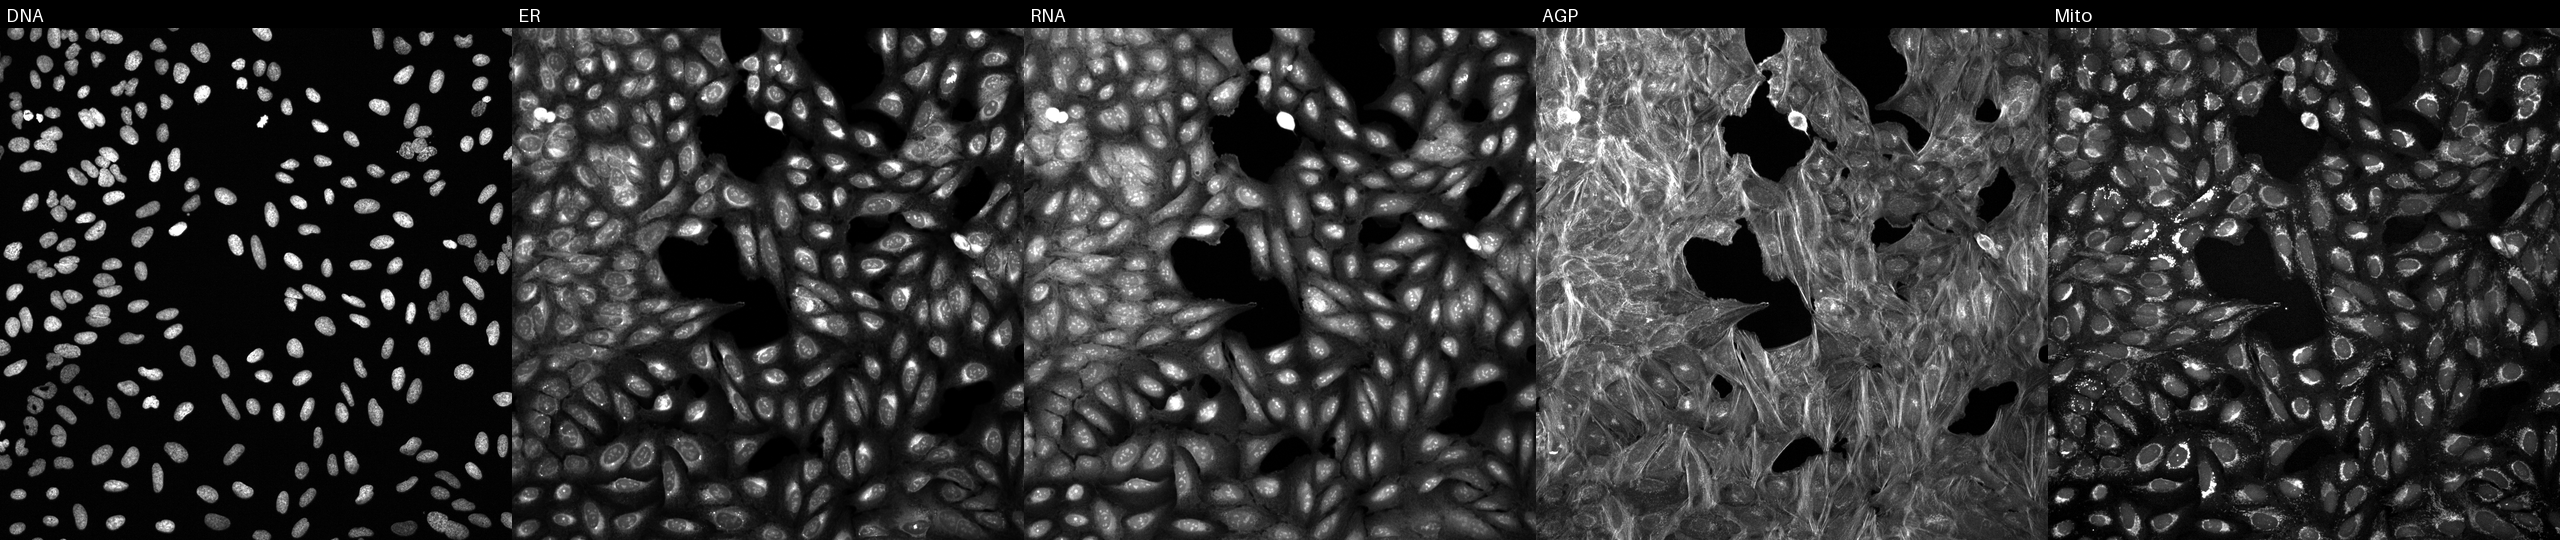
JUMP Cell Painting — TARGET2 plate. U2OS cells exposed to DMSO alone as a negative control (JUMP id JCP2022_033924). Channels (left→right): DNA, ER, RNA, AGP, and Mito.